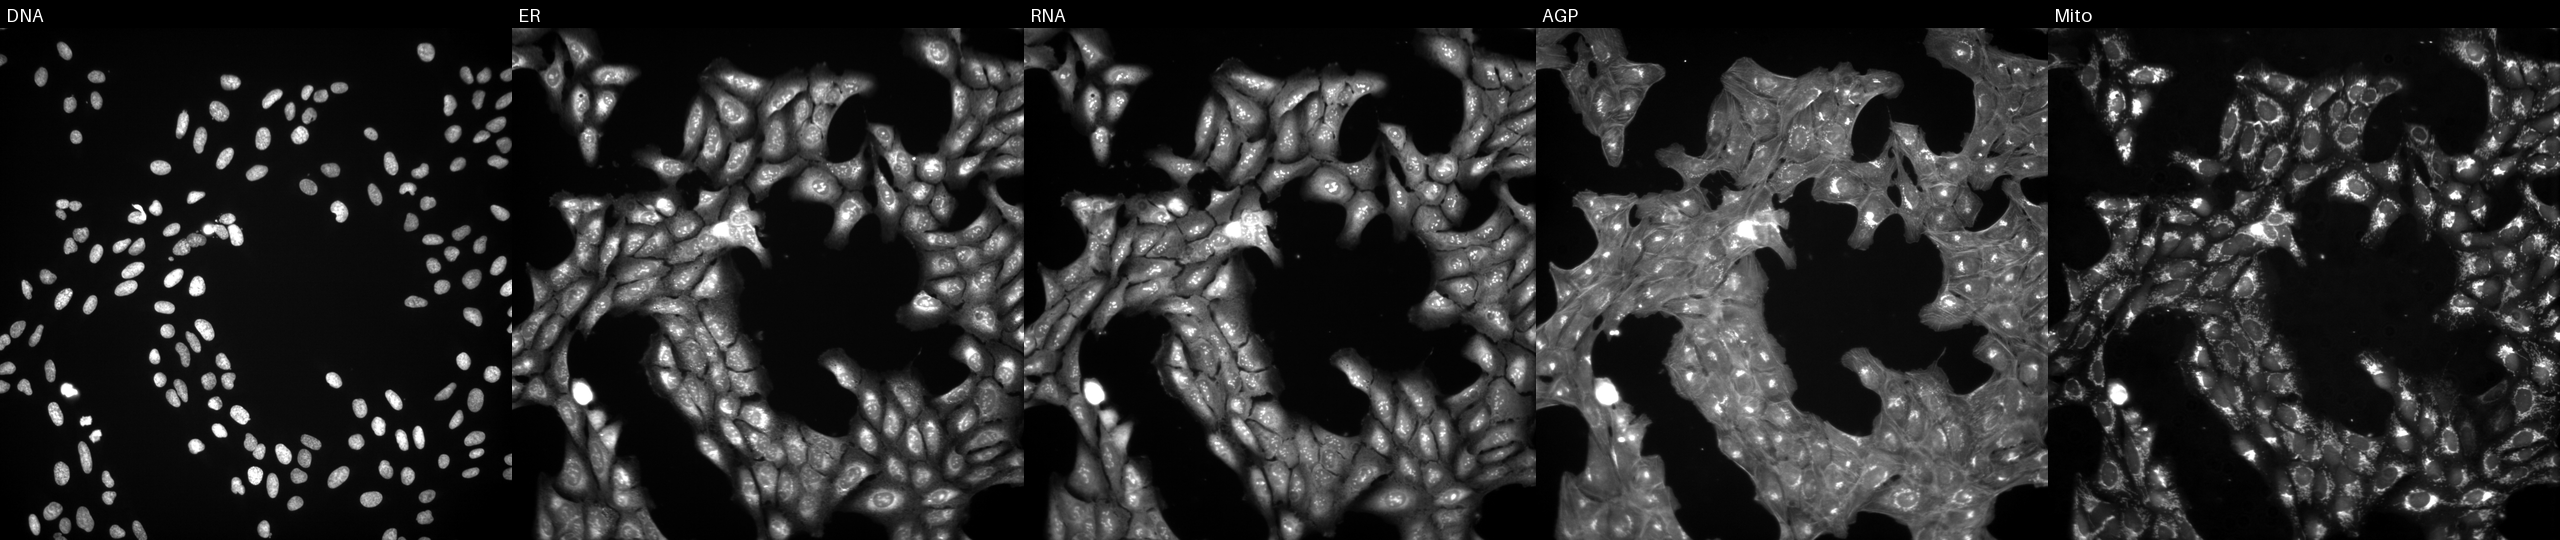
Five-channel Cell Painting image of U2OS cells perturbed with a small-molecule compound (InChIKey PWKSKIMOESPYIA-UHFFFAOYSA-N) (JUMP id JCP2022_071429). Panels show, left to right, DNA (nuclei); ER (endoplasmic reticulum); RNA (nucleoli and cytoplasmic RNA); AGP (actin cytoskeleton, Golgi, and plasma membrane); Mito (mitochondria).